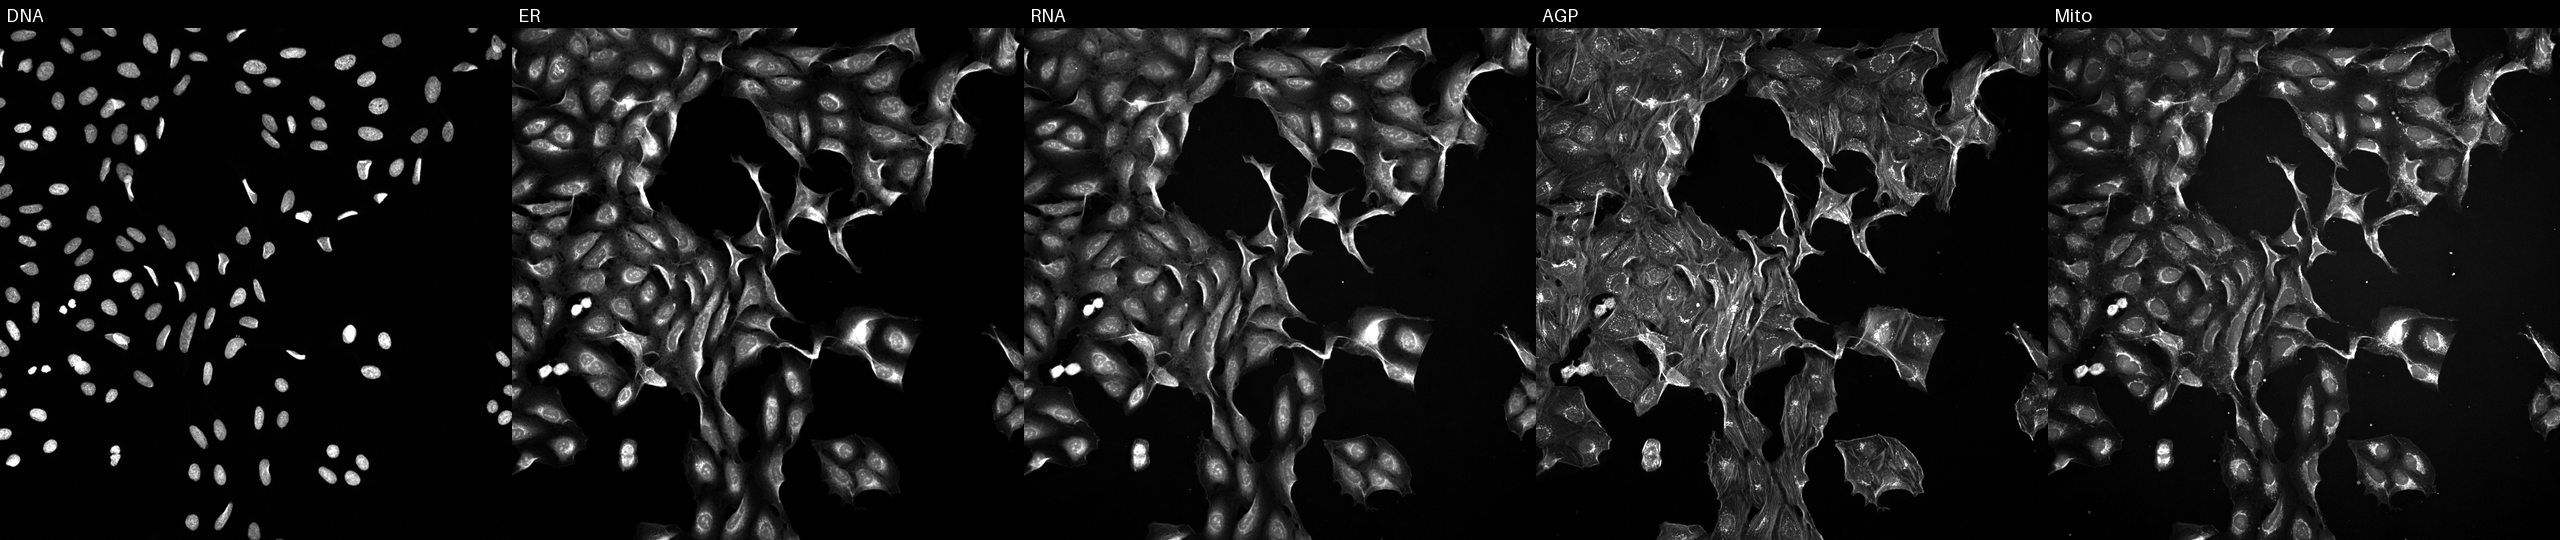
This image strip shows the five Cell Painting channels for a single field of U2OS cells perturbed with a small-molecule compound (InChIKey AZYDQCGCBQYFSE-UHFFFAOYSA-N) (JUMP id JCP2022_004940). Panels show, left to right, DNA (nuclei); ER (endoplasmic reticulum); RNA (nucleoli and cytoplasmic RNA); AGP (actin cytoskeleton, Golgi, and plasma membrane); Mito (mitochondria).